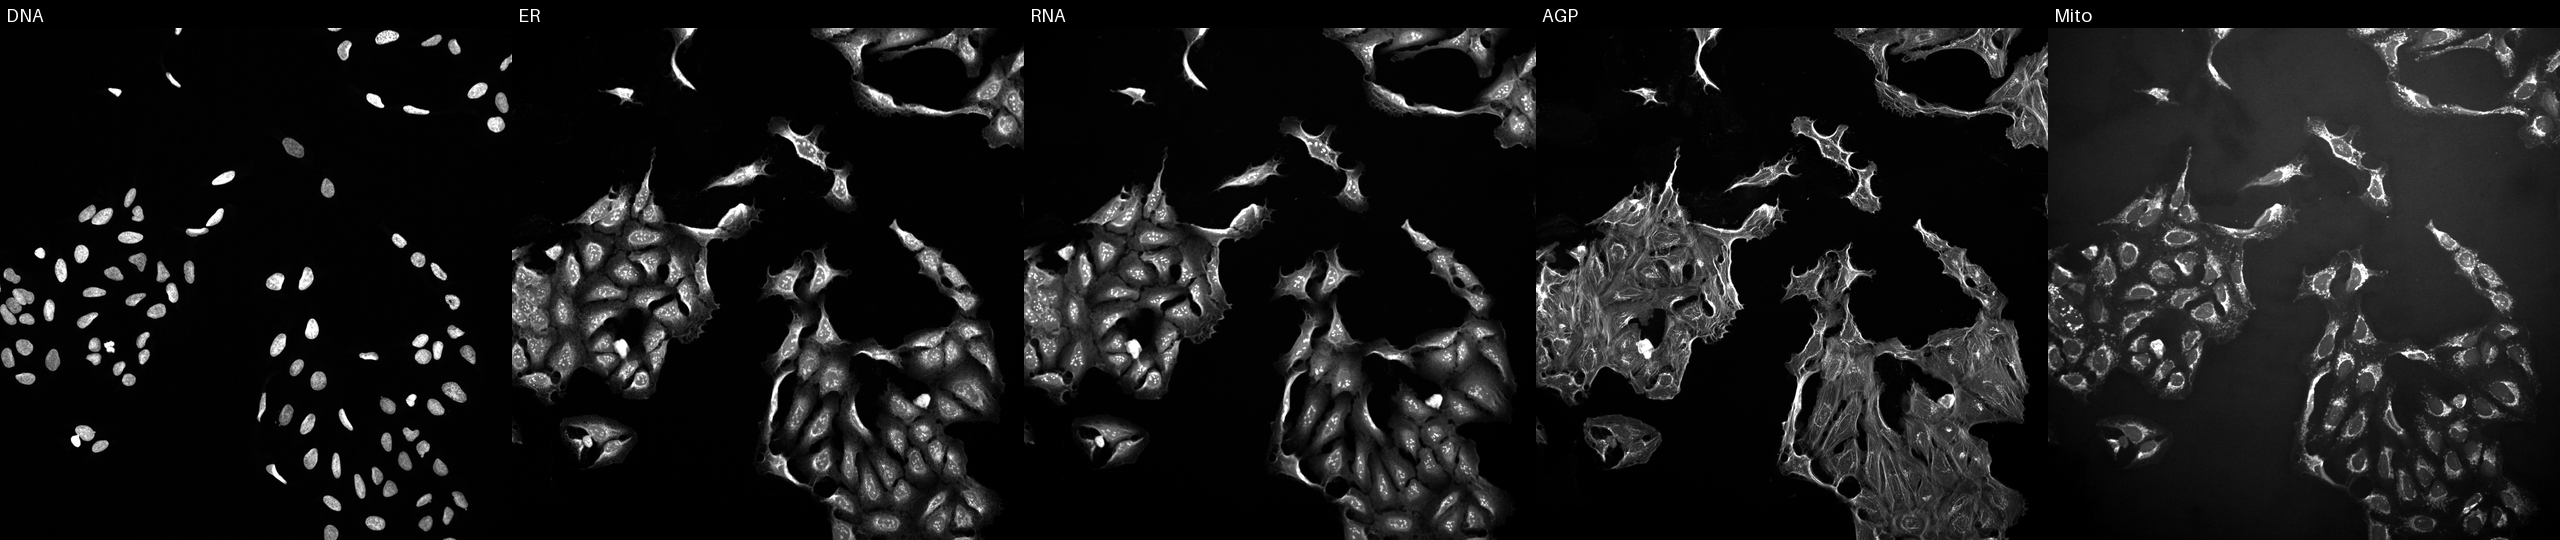
U2OS cells, Cell Painting assay, perturbed with a small-molecule compound (InChIKey HAQDEJPEAKWAAM-UHFFFAOYSA-N) (JUMP id JCP2022_028940). Channels (left→right): DNA (nuclei); ER (endoplasmic reticulum); RNA (nucleoli and cytoplasmic RNA); AGP (actin cytoskeleton, Golgi, and plasma membrane); Mito (mitochondria). Each panel is percentile-stretched 16-bit fluorescence. Source 10, plate Dest210726-160150, well E04.